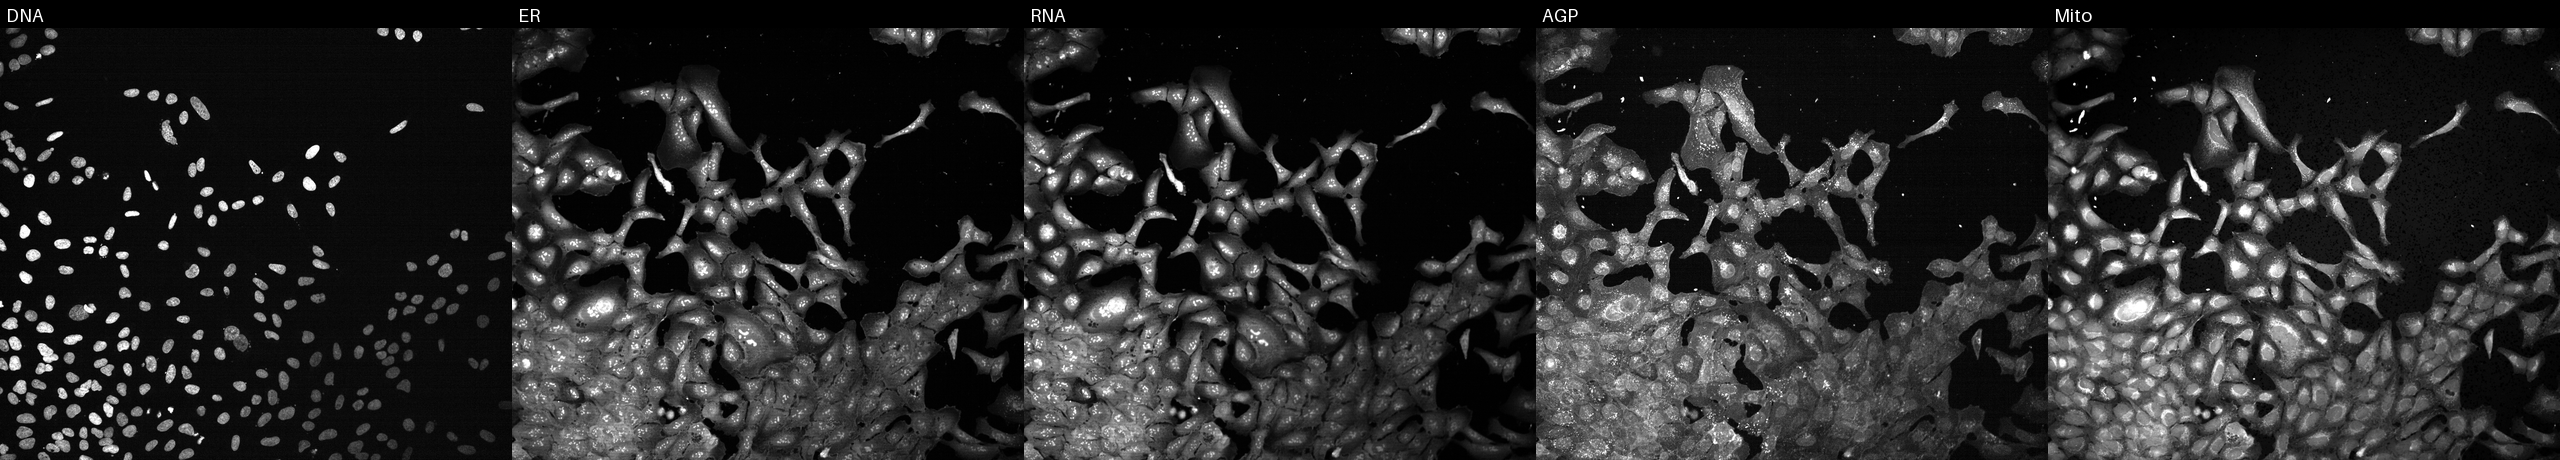
JUMP Cell Painting — CRISPR plate. U2OS cells CRISPR-edited to disrupt ACOXL. The five panels, left to right, show DNA (nuclei); ER (endoplasmic reticulum); RNA (nucleoli and cytoplasmic RNA); AGP (actin cytoskeleton, Golgi, and plasma membrane); Mito (mitochondria).